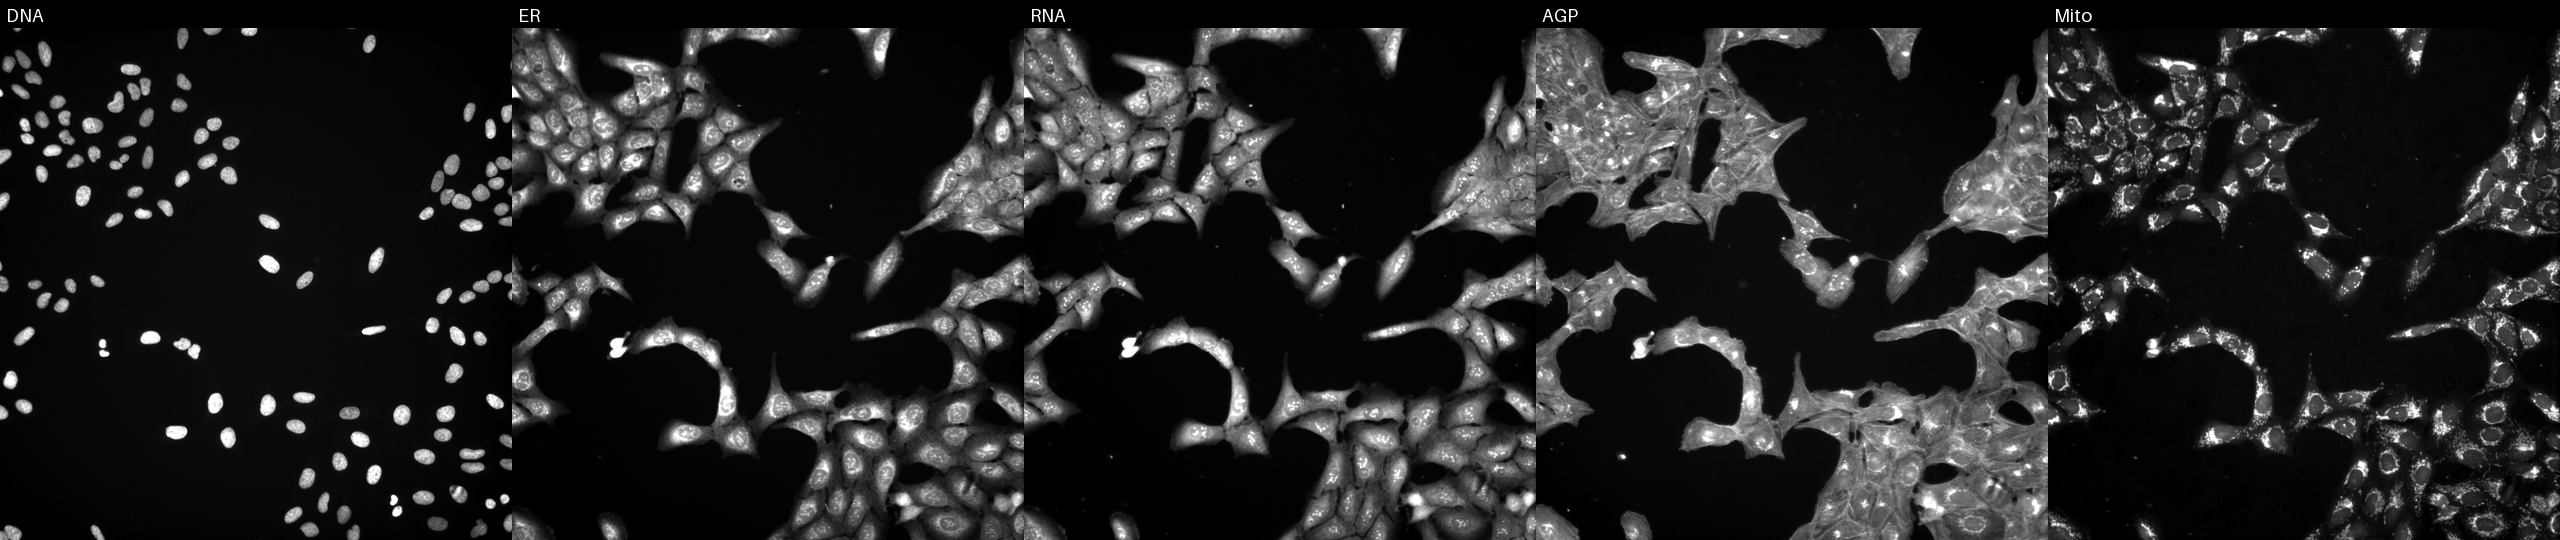
Five-channel Cell Painting image of U2OS cells treated with a small-molecule compound (InChIKey IIHBQJLBOGNTPD-UHFFFAOYSA-N) (JUMP id JCP2022_035240). The five panels, left to right, show DNA, ER, RNA, AGP, and Mito.